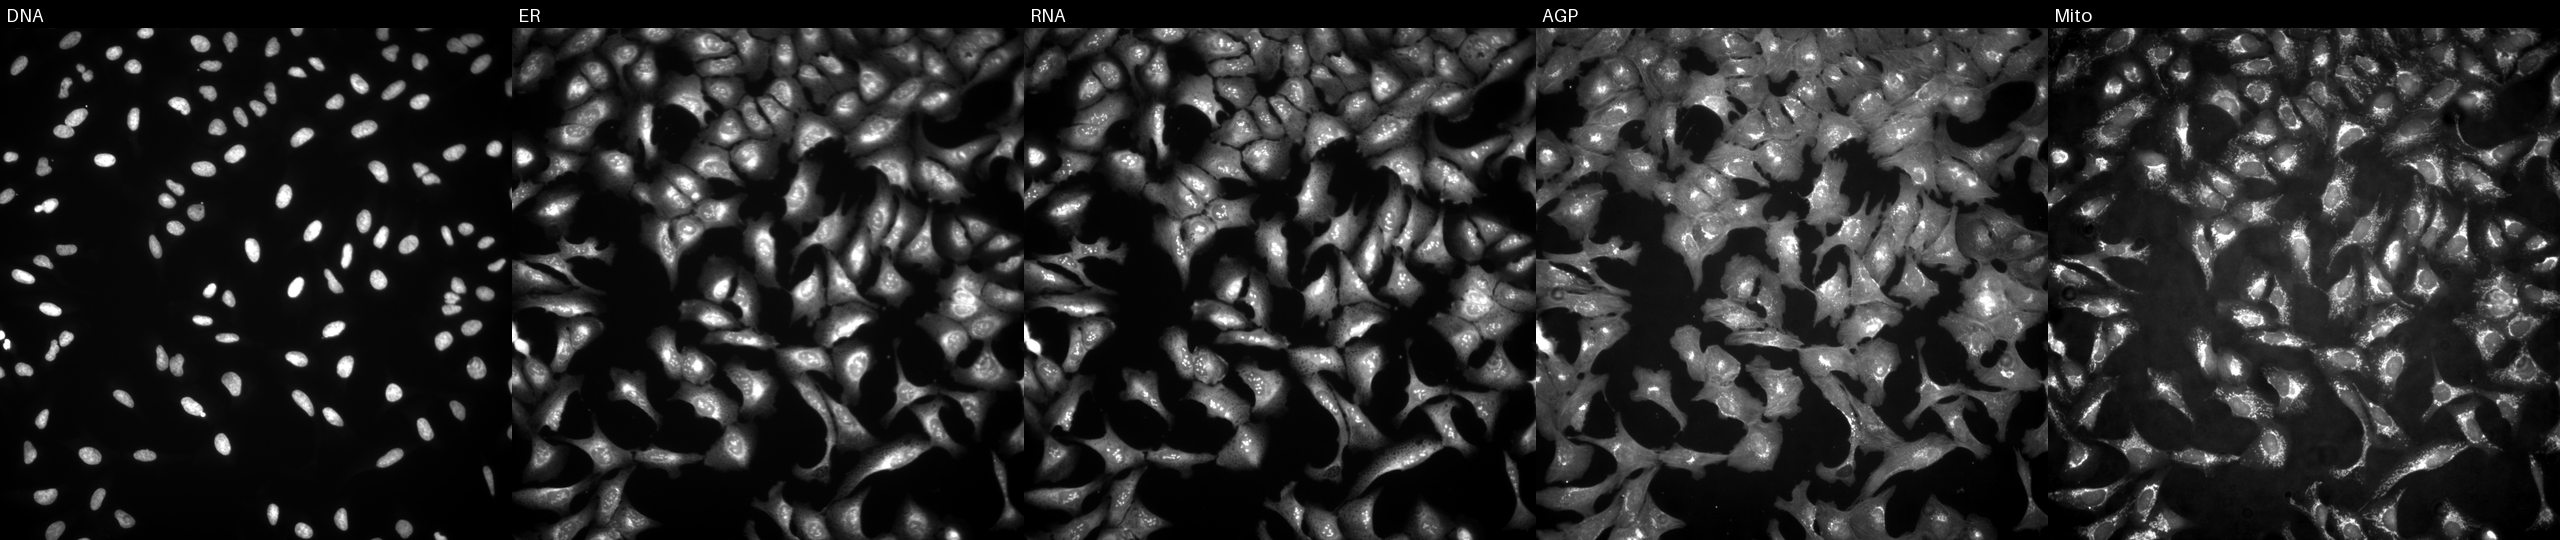
High-content fluorescence microscopy (Cell Painting). Cell line: U2OS. Perturbation: with EPM2A overexpressed (ORF) (JUMP id JCP2022_910487). Channels (left→right): Hoechst 33342, concanavalin A, SYTO 14, phalloidin and WGA, MitoTracker.